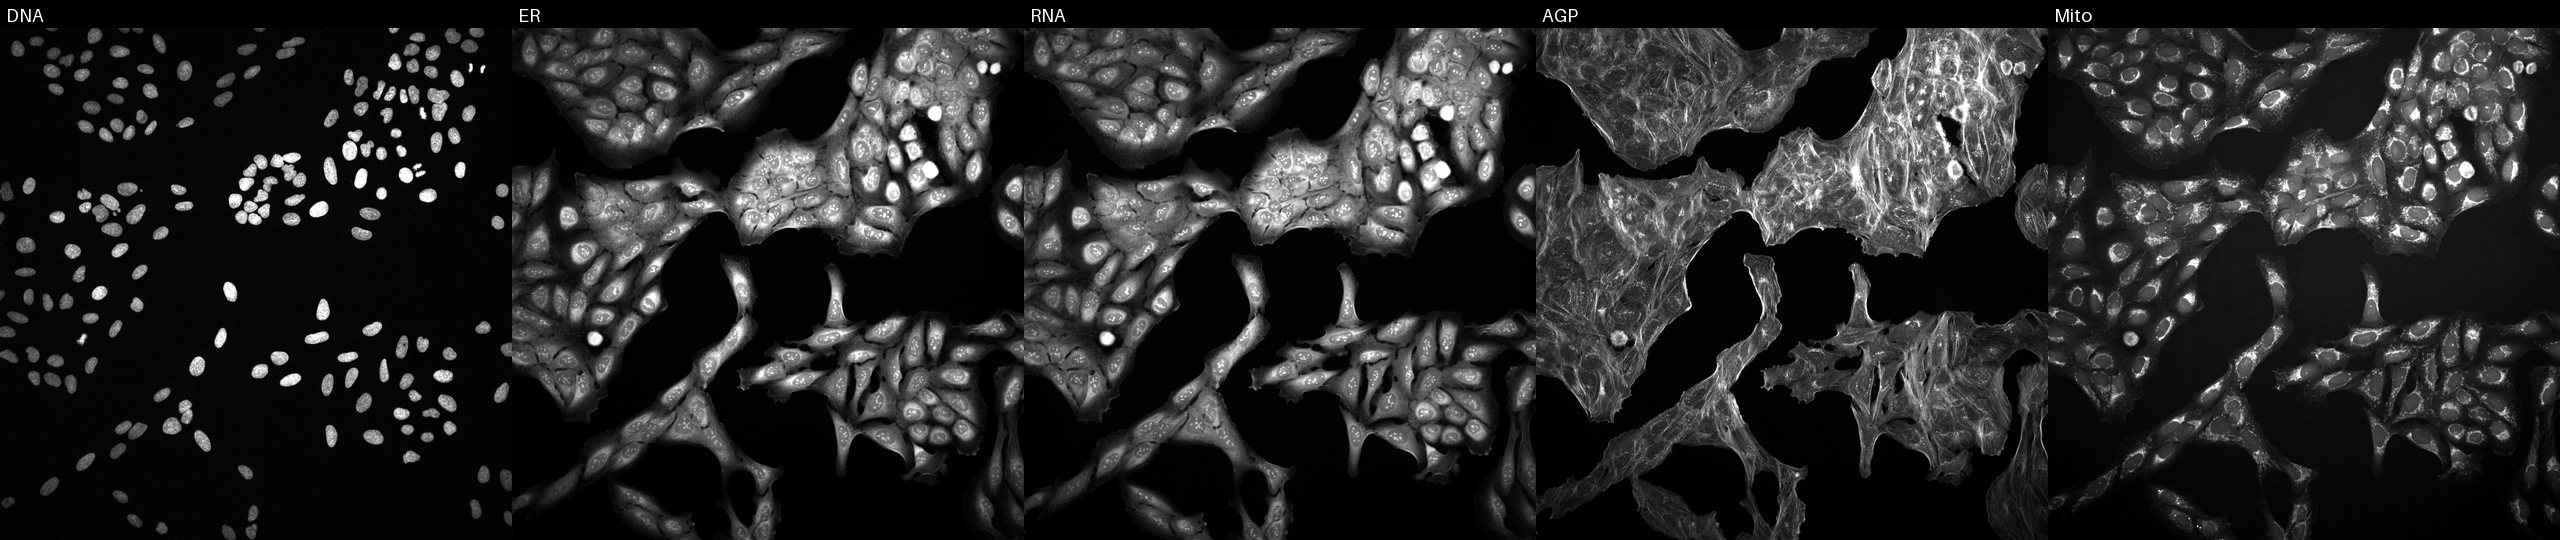
U2OS cells, Cell Painting assay, perturbed with a small-molecule compound. Panels show, left to right, DNA (nuclei); ER (endoplasmic reticulum); RNA (nucleoli and cytoplasmic RNA); AGP (actin cytoskeleton, Golgi, and plasma membrane); Mito (mitochondria). Each panel is percentile-stretched 16-bit fluorescence. Source 2, plate 1053597936, well L08.